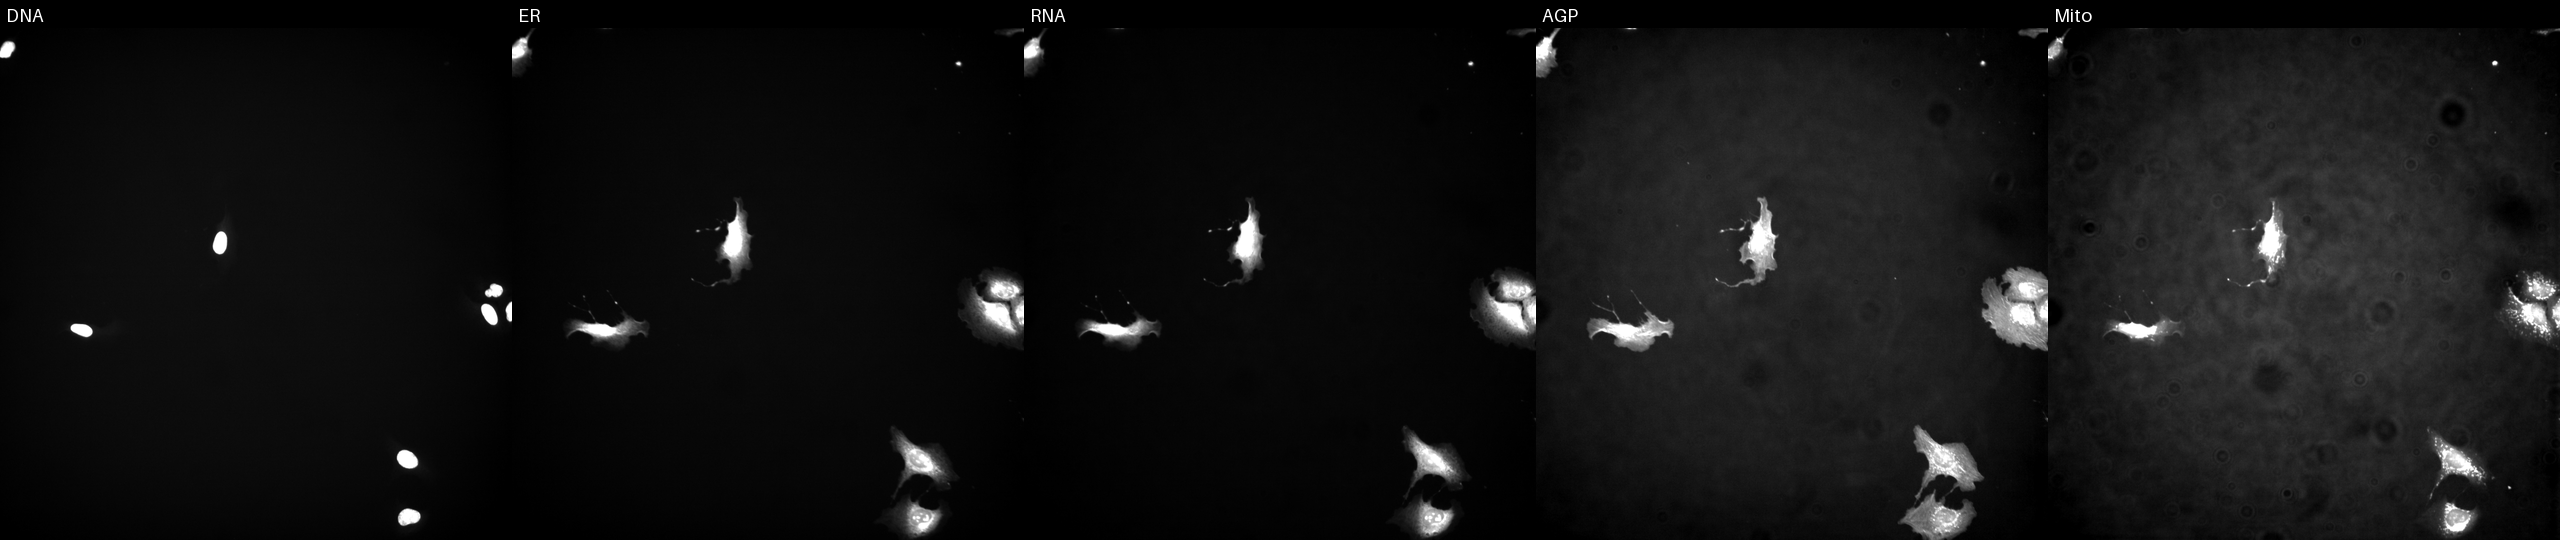
U2OS cells, Cell Painting assay, with EPHA7 overexpressed (ORF) (JUMP id JCP2022_910068). Channels (left→right): Hoechst 33342, concanavalin A, SYTO 14, phalloidin and WGA, MitoTracker. Each panel is percentile-stretched 16-bit fluorescence.